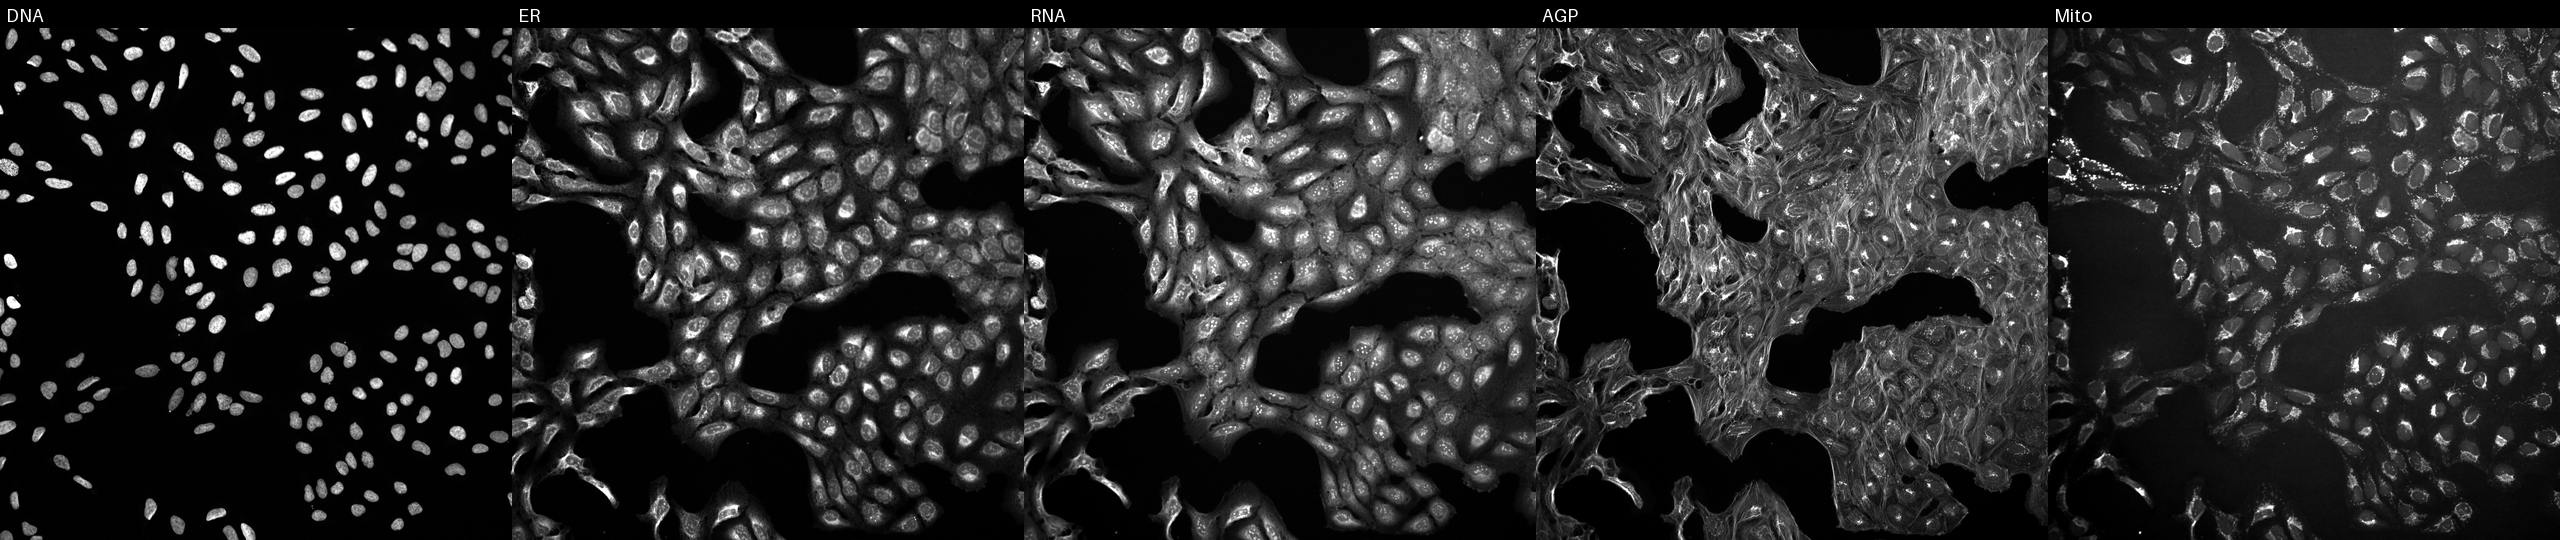
Channels (left→right): DNA (nuclei); ER (endoplasmic reticulum); RNA (nucleoli and cytoplasmic RNA); AGP (actin cytoskeleton, Golgi, and plasma membrane); Mito (mitochondria). U2OS osteosarcoma cells untreated (empty-well control) (JUMP id JCP2022_999999). Cell Painting assay, JUMP-CP dataset.